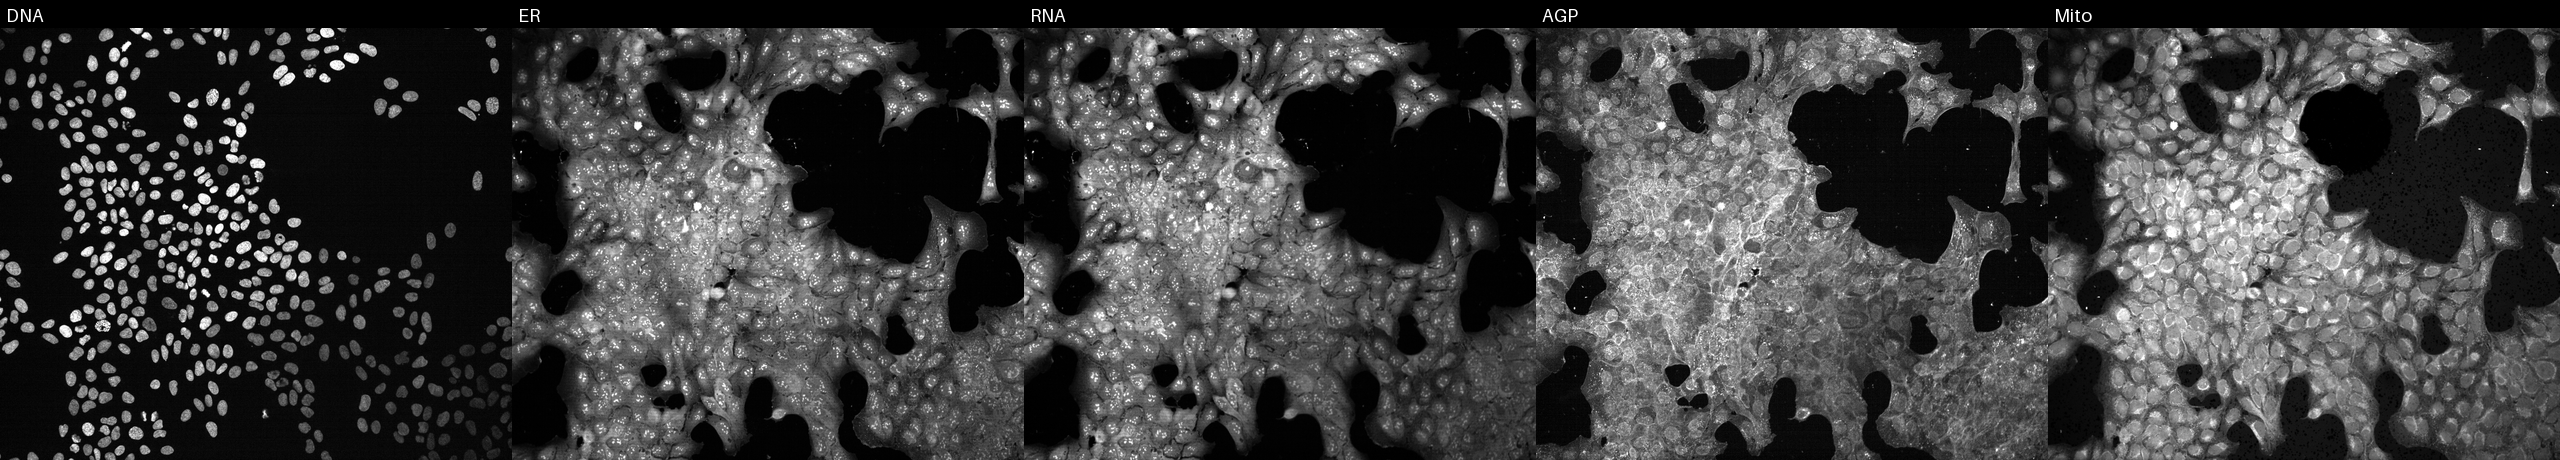
Five-channel Cell Painting image of U2OS cells treated with LY2109761 (positive-control compound) (JUMP id JCP2022_035095). Panels show, left to right, DNA (nuclei); ER (endoplasmic reticulum); RNA (nucleoli and cytoplasmic RNA); AGP (actin cytoskeleton, Golgi, and plasma membrane); Mito (mitochondria).